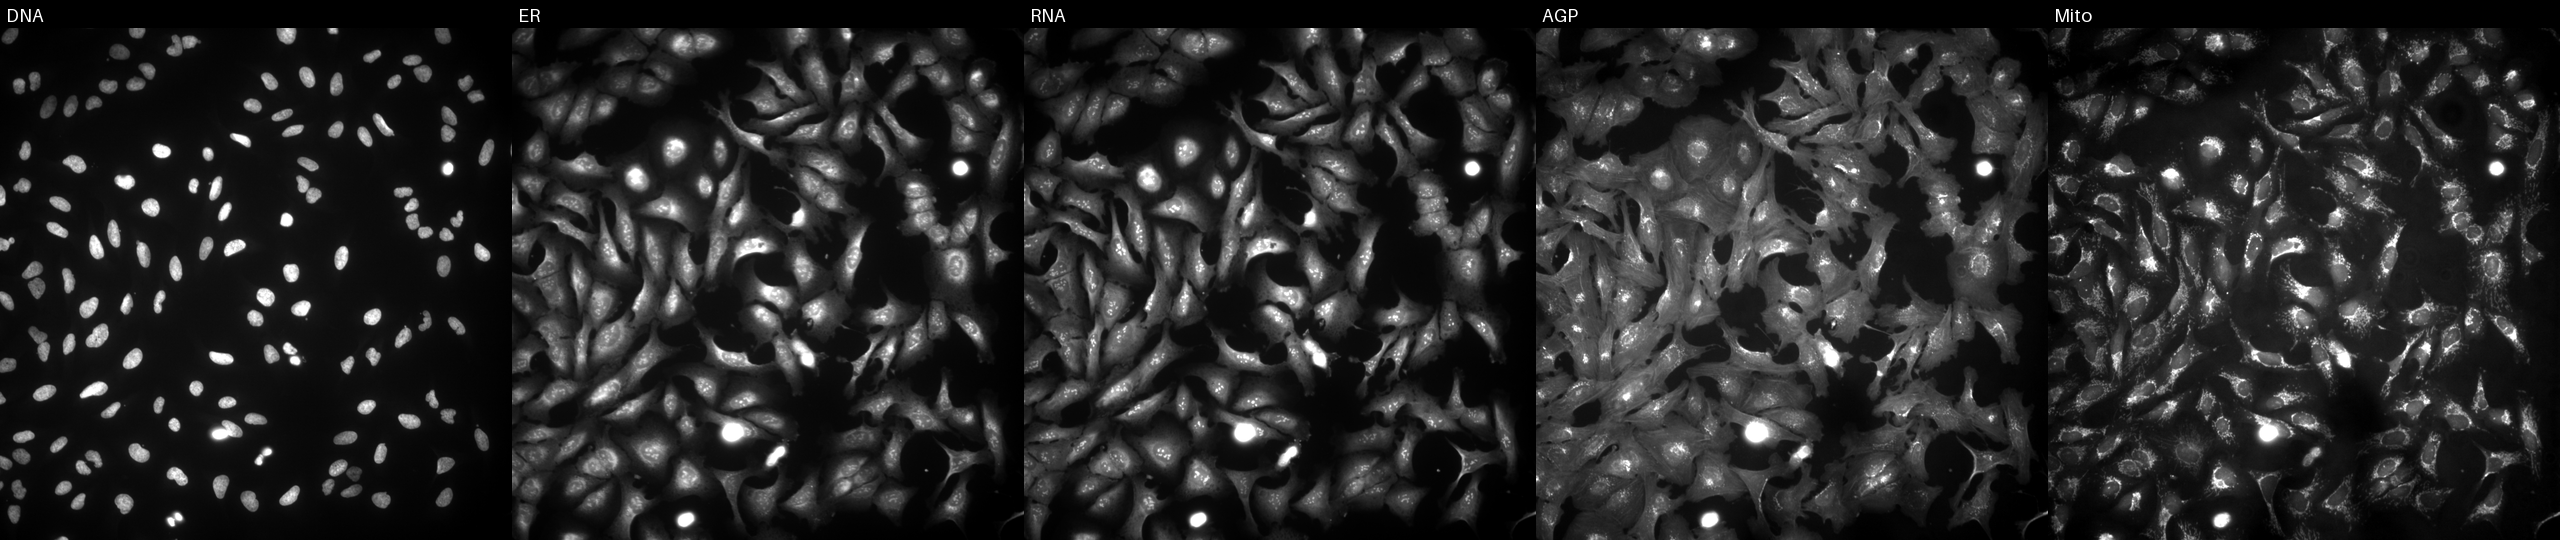
Five-channel Cell Painting image of U2OS cells with GOT1 overexpressed (ORF). Channels (left→right): Hoechst 33342, concanavalin A, SYTO 14, phalloidin and WGA, MitoTracker. Source 4, plate BR00123506, well E04.